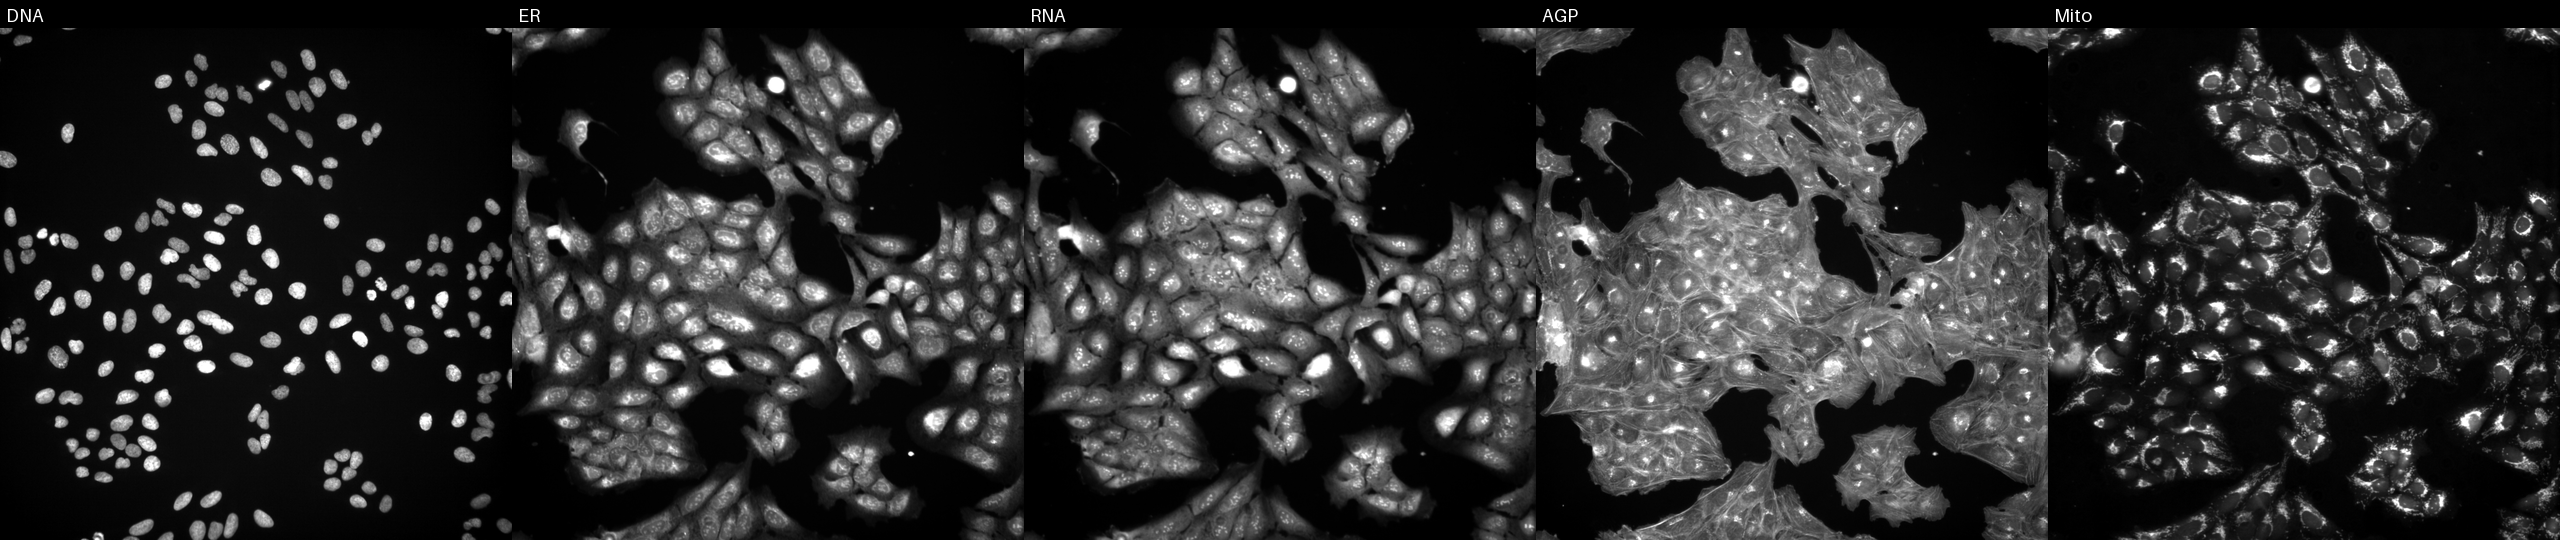
High-content fluorescence microscopy (Cell Painting). Cell line: U2OS. Perturbation: perturbed with a small-molecule compound (InChIKey KRKNYBCHXYNGOX-UHFFFAOYSA-N). Panels show, left to right, DNA (nuclei); ER (endoplasmic reticulum); RNA (nucleoli and cytoplasmic RNA); AGP (actin cytoskeleton, Golgi, and plasma membrane); Mito (mitochondria). Source 3, plate JCPQC051, well L12.